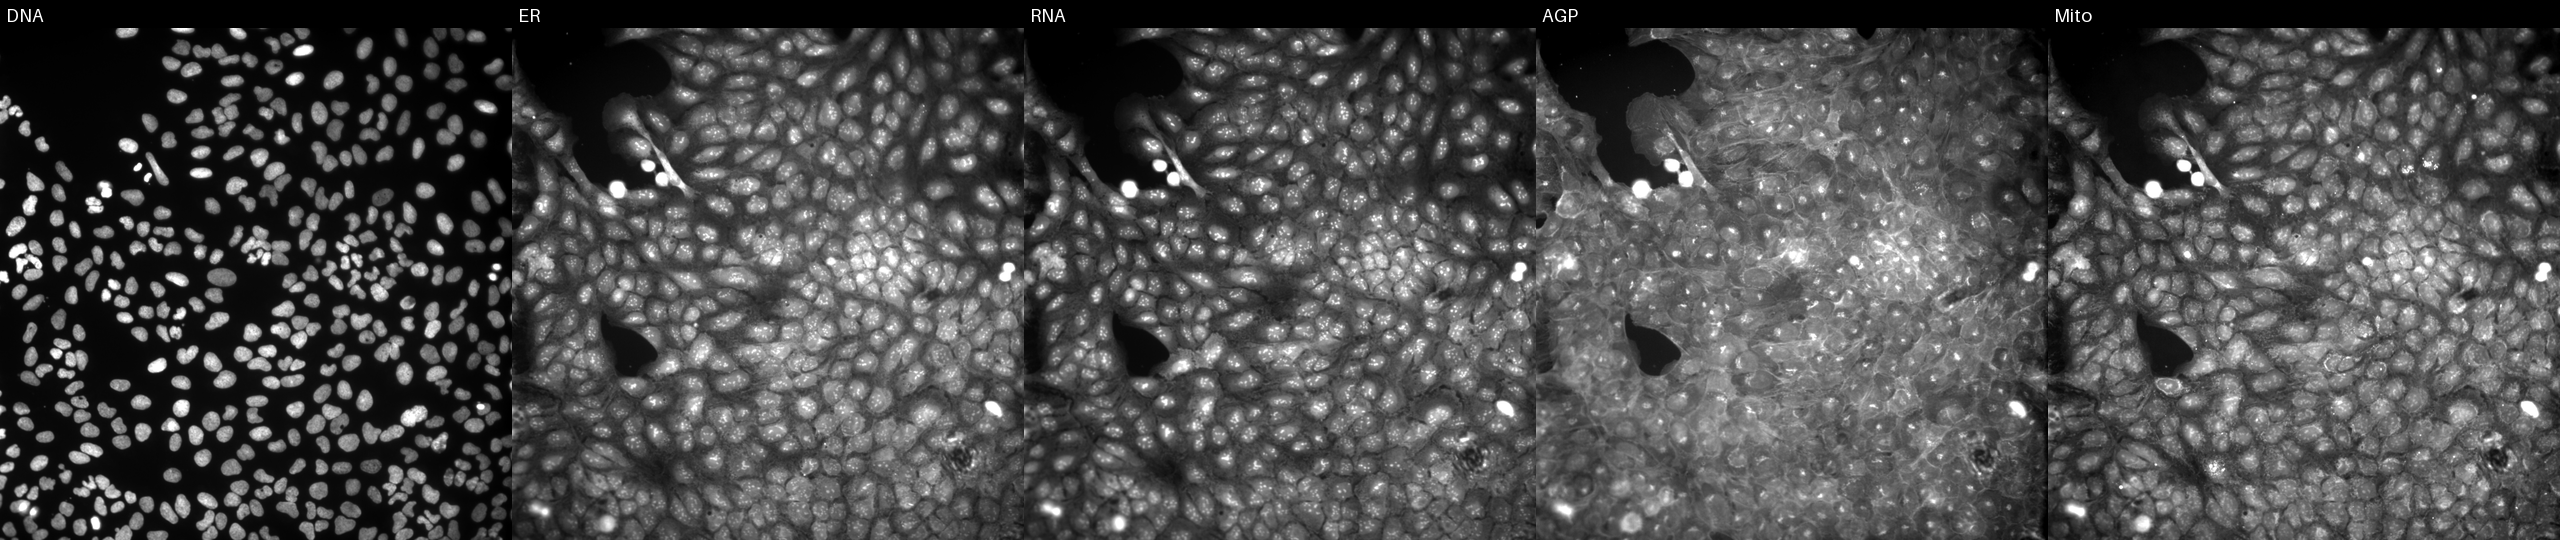
JUMP Cell Painting — COMPOUND plate. U2OS cells exposed to a small-molecule compound (JUMP id JCP2022_041309). From left to right: DNA (nuclei); ER (endoplasmic reticulum); RNA (nucleoli and cytoplasmic RNA); AGP (actin cytoskeleton, Golgi, and plasma membrane); Mito (mitochondria).